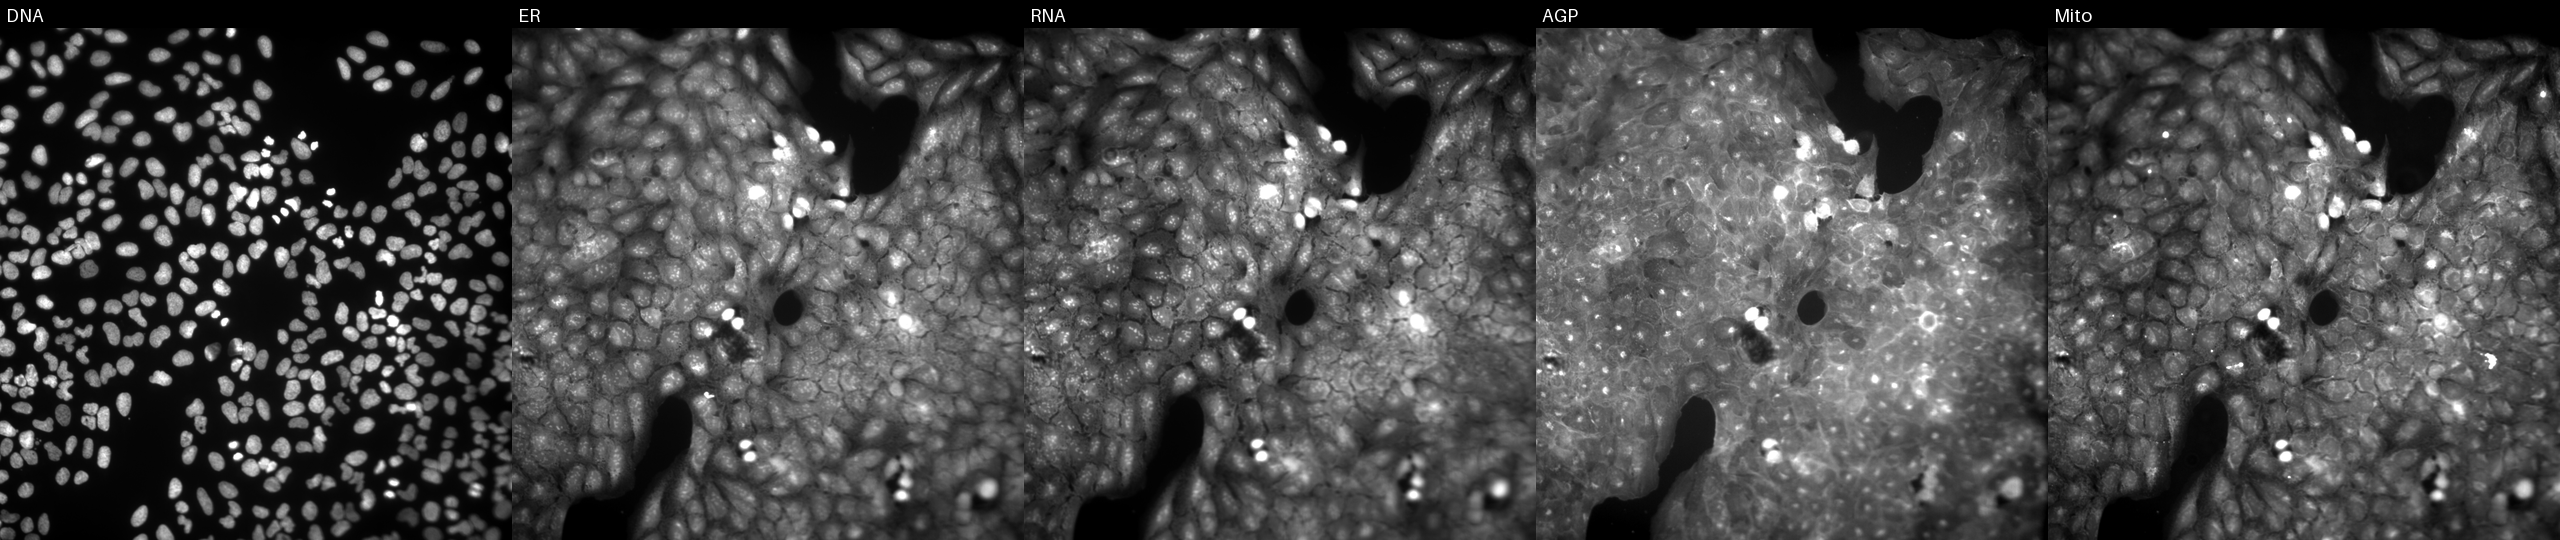
High-content fluorescence microscopy (Cell Painting). Cell line: U2OS. Perturbation: exposed to a small-molecule compound (InChIKey ARRASWWBPLATOR-UHFFFAOYSA-N). From left to right: DNA, ER, RNA, AGP, and Mito.